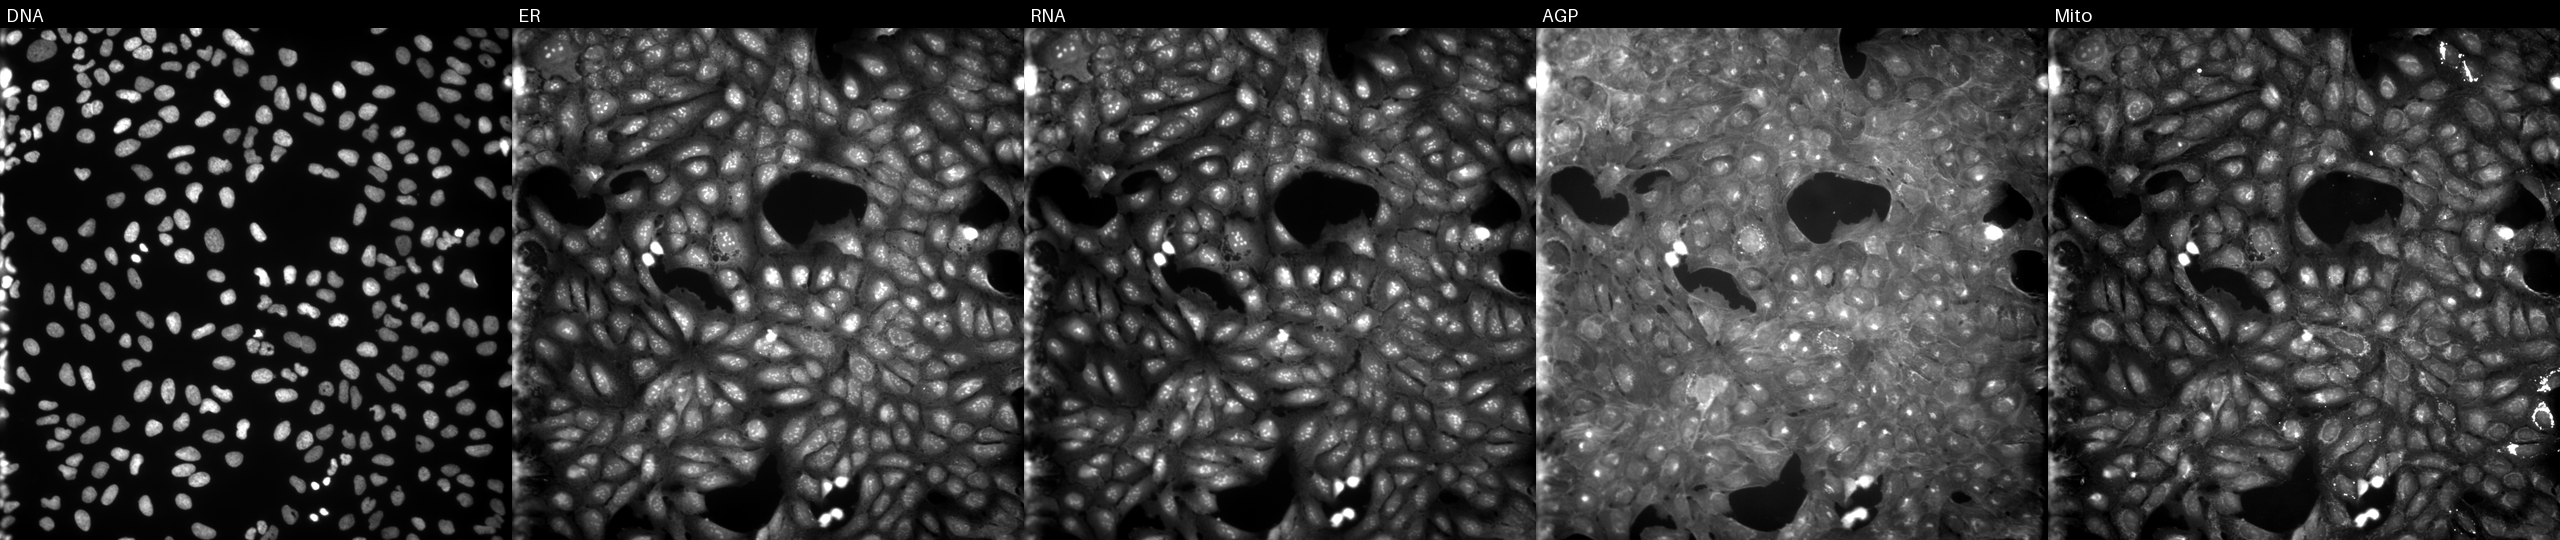
JUMP Cell Painting — COMPOUND plate. U2OS cells treated with a small-molecule compound (JUMP id JCP2022_020875). The five panels, left to right, show DNA (nuclei); ER (endoplasmic reticulum); RNA (nucleoli and cytoplasmic RNA); AGP (actin cytoskeleton, Golgi, and plasma membrane); Mito (mitochondria). Source 9, plate GR00003382, well H18.